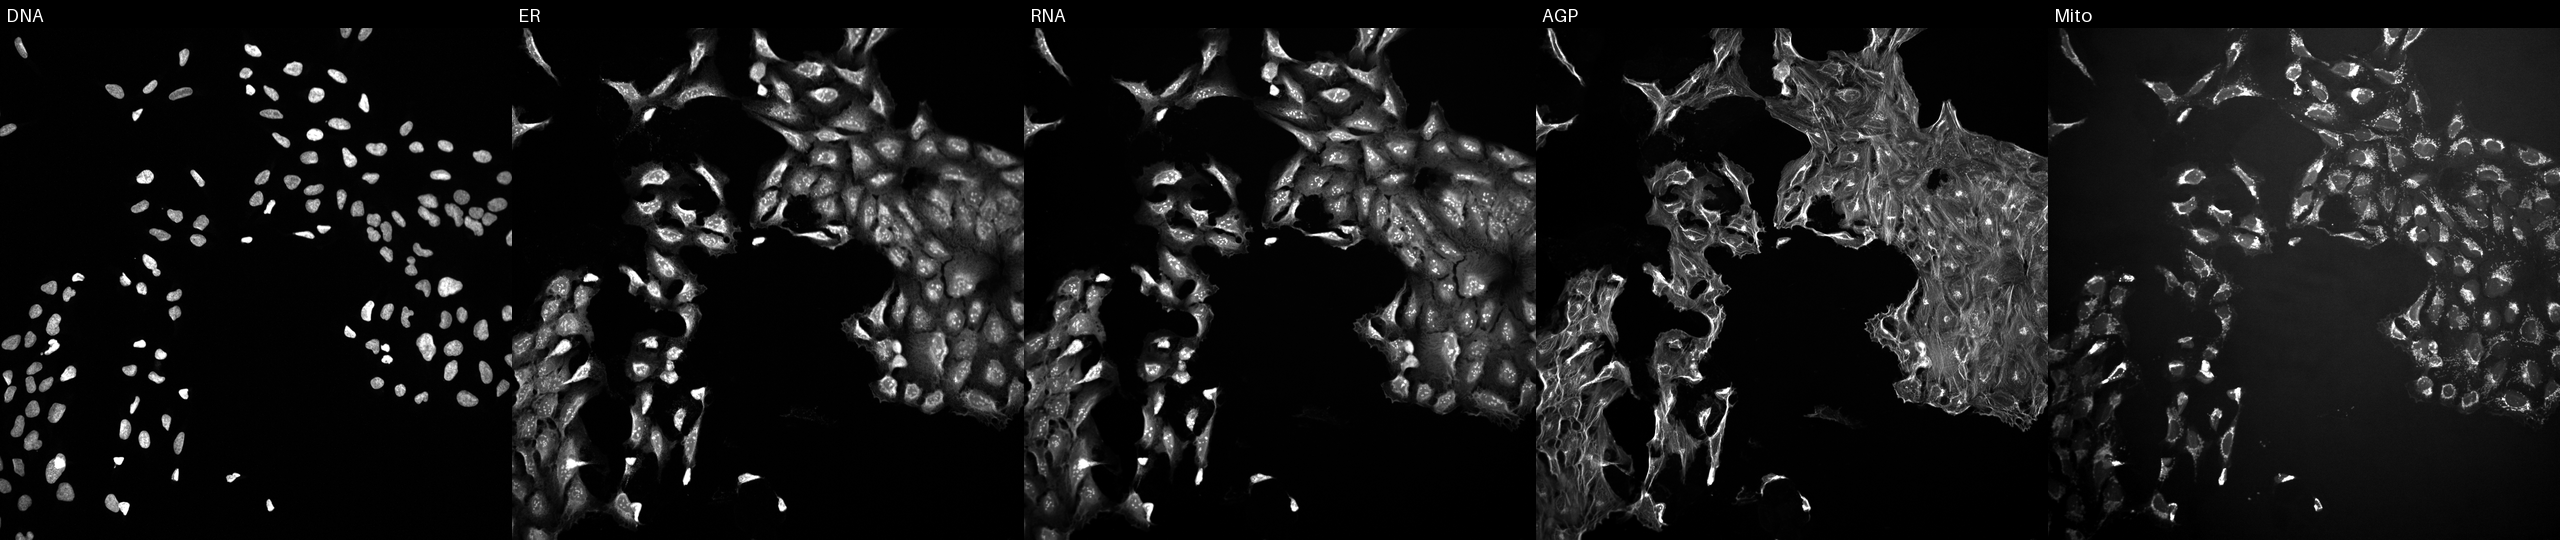
Channels (left→right): Hoechst 33342, concanavalin A, SYTO 14, phalloidin and WGA, MitoTracker. U2OS osteosarcoma cells treated with a small-molecule compound (InChIKey CXUCKELNYMZTRT-UHFFFAOYSA-N) [SMILES: CCn1c(=O)[nH]c2ccccc21]. Cell Painting assay, JUMP-CP dataset. Source 10, plate Dest210726-160150, well B14.